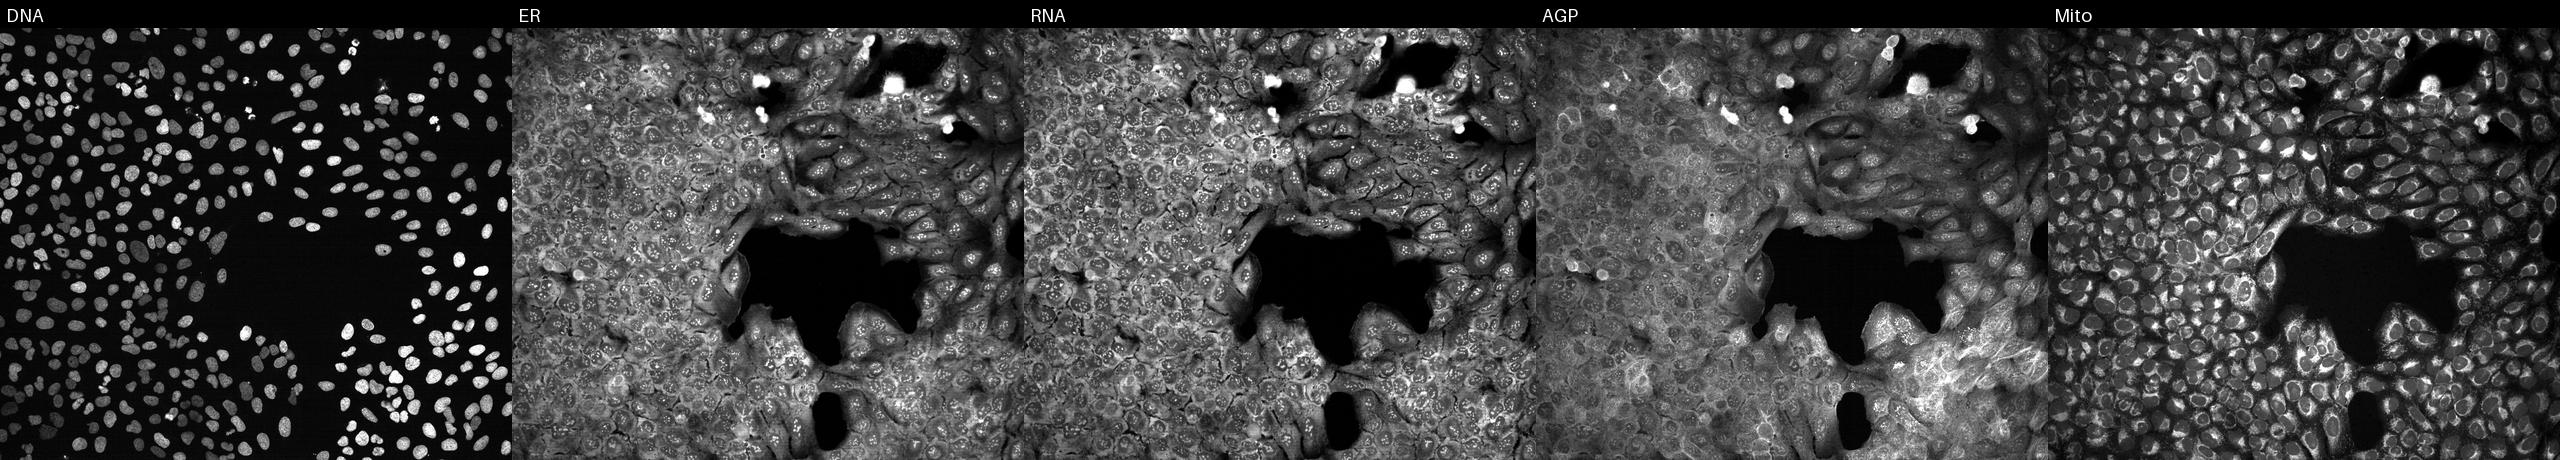
Five-channel Cell Painting image of U2OS cells with PTGR1 knocked out by CRISPR (JUMP id JCP2022_805656). Channels (left→right): Hoechst 33342, concanavalin A, SYTO 14, phalloidin and WGA, MitoTracker.